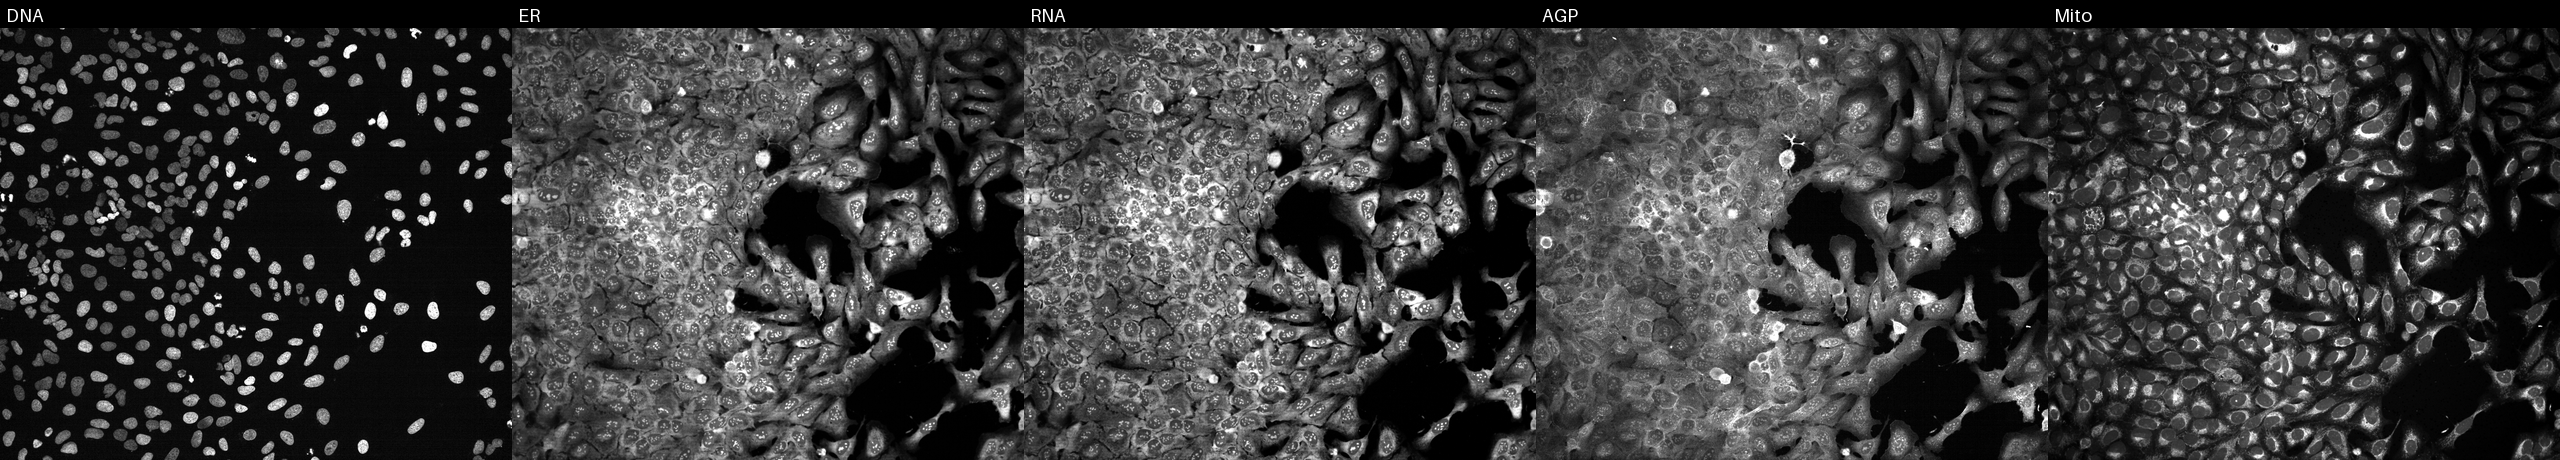
JUMP Cell Painting — CRISPR plate. U2OS cells following CRISPR knockout of SLC5A2. The five panels, left to right, show DNA, ER, RNA, AGP, and Mito. Source 13, plate CP-CC9-R4-03, well J13.